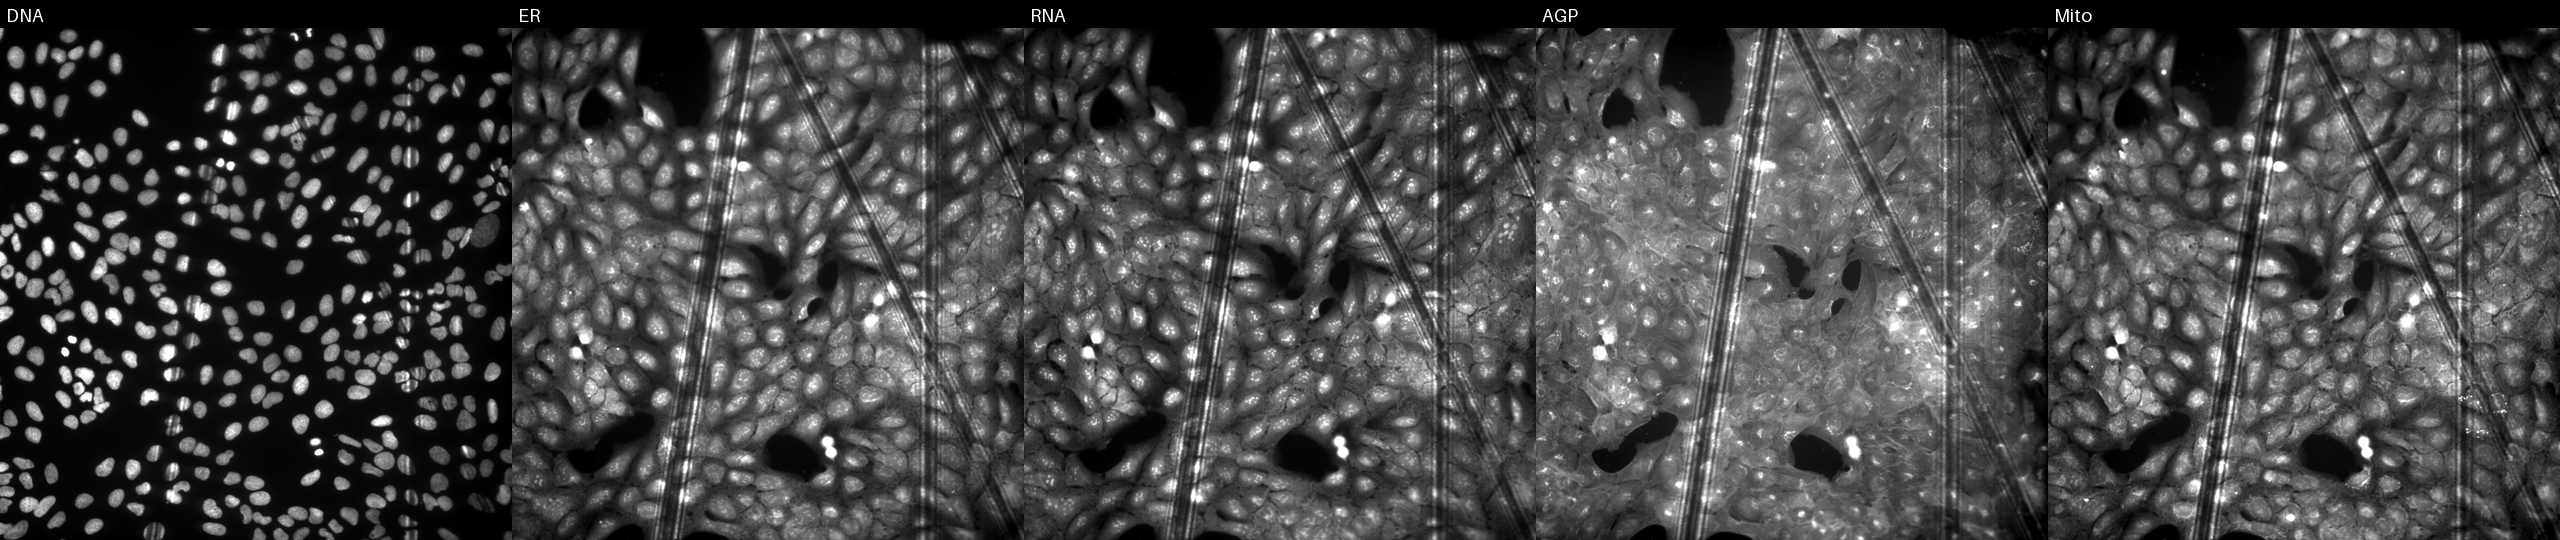
High-content fluorescence microscopy (Cell Painting). Cell line: U2OS. Perturbation: exposed to a small-molecule compound (JUMP id JCP2022_098823). The five panels, left to right, show DNA (nuclei); ER (endoplasmic reticulum); RNA (nucleoli and cytoplasmic RNA); AGP (actin cytoskeleton, Golgi, and plasma membrane); Mito (mitochondria). Source 9, plate GR00003381, well X34.